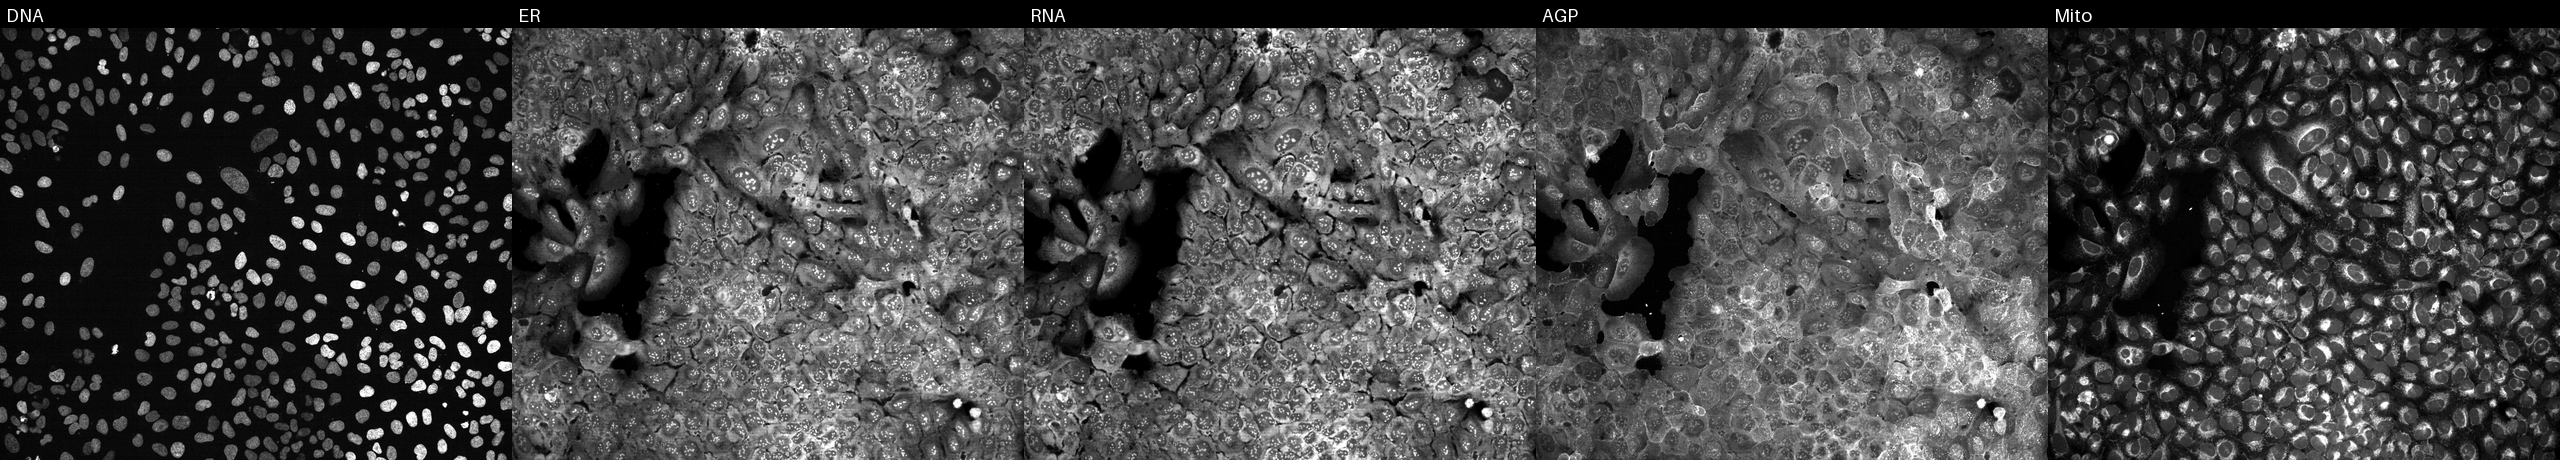
High-content fluorescence microscopy (Cell Painting). Cell line: U2OS. Perturbation: with KMO knocked out by CRISPR. From left to right: DNA (nuclei); ER (endoplasmic reticulum); RNA (nucleoli and cytoplasmic RNA); AGP (actin cytoskeleton, Golgi, and plasma membrane); Mito (mitochondria).